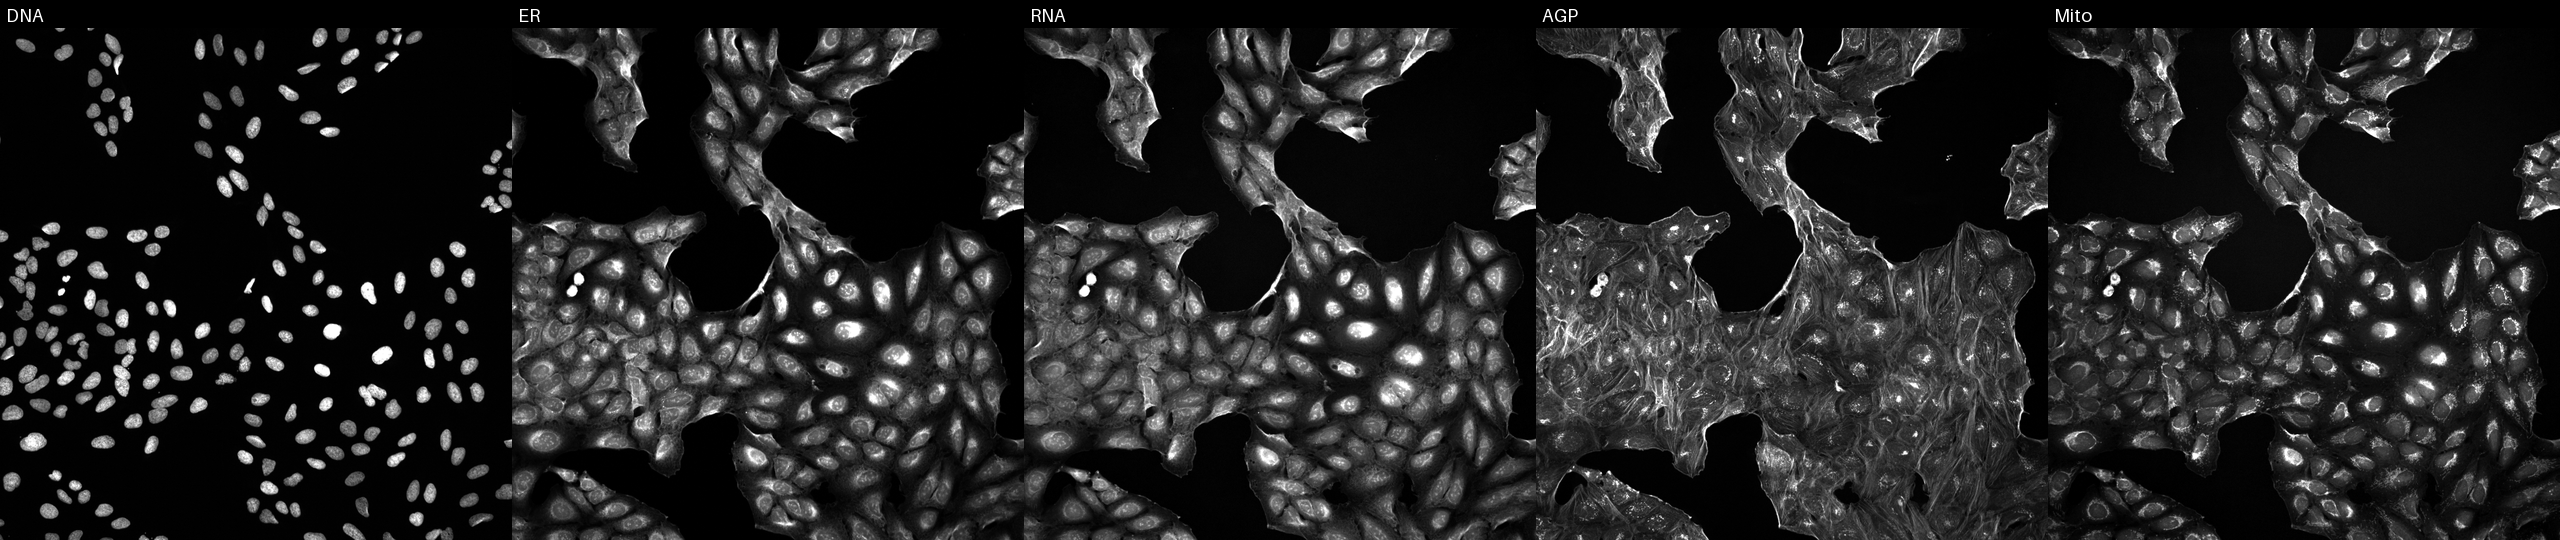
Channels (left→right): DNA, ER, RNA, AGP, and Mito. U2OS osteosarcoma cells treated with a small-molecule compound. Cell Painting assay, JUMP-CP dataset.